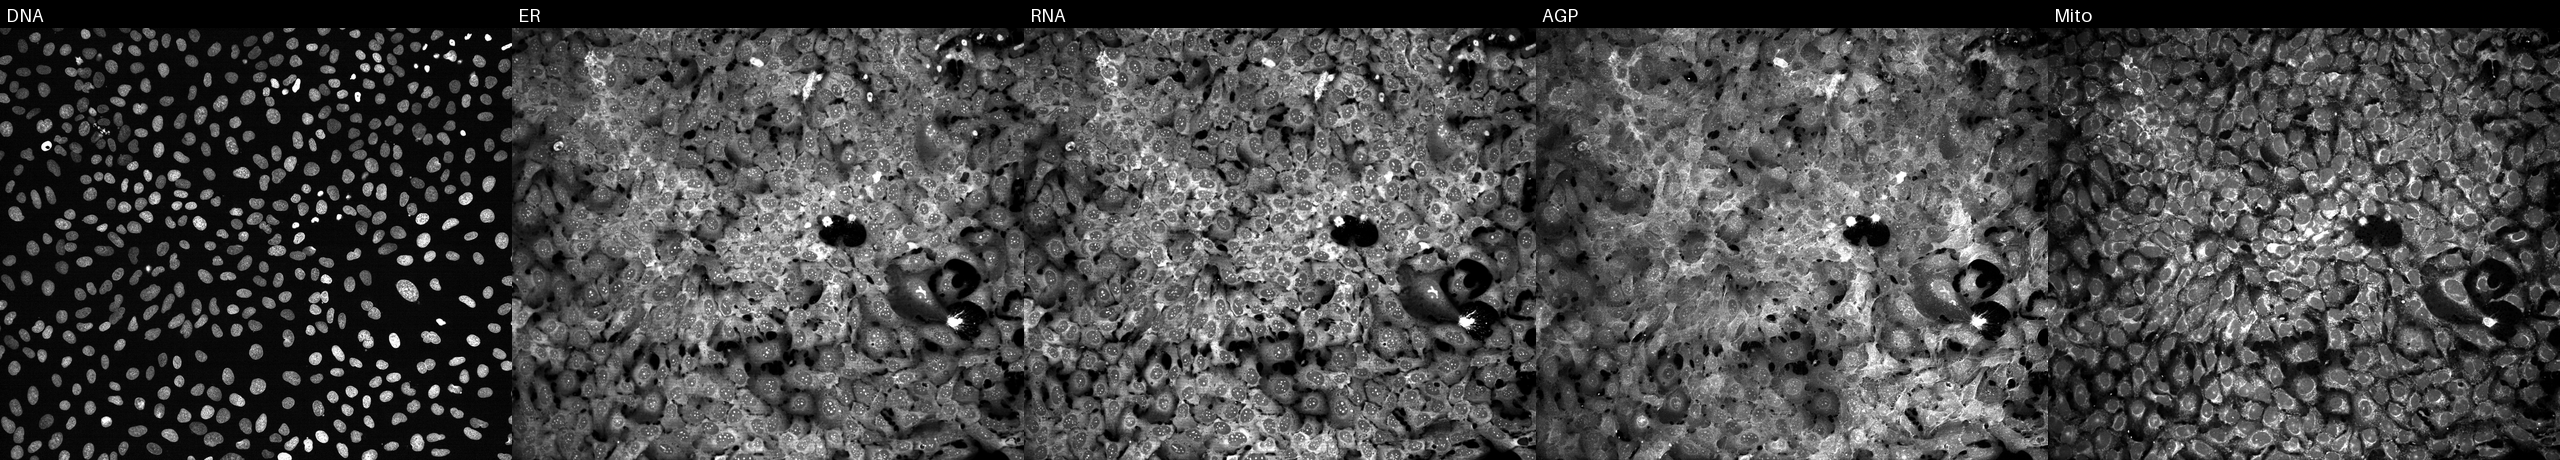
High-content fluorescence microscopy (Cell Painting). Cell line: U2OS. Perturbation: treated with FK-866 (positive-control compound). The five panels, left to right, show DNA, ER, RNA, AGP, and Mito. Source 13, plate CP-CC9-R4-03, well D01.